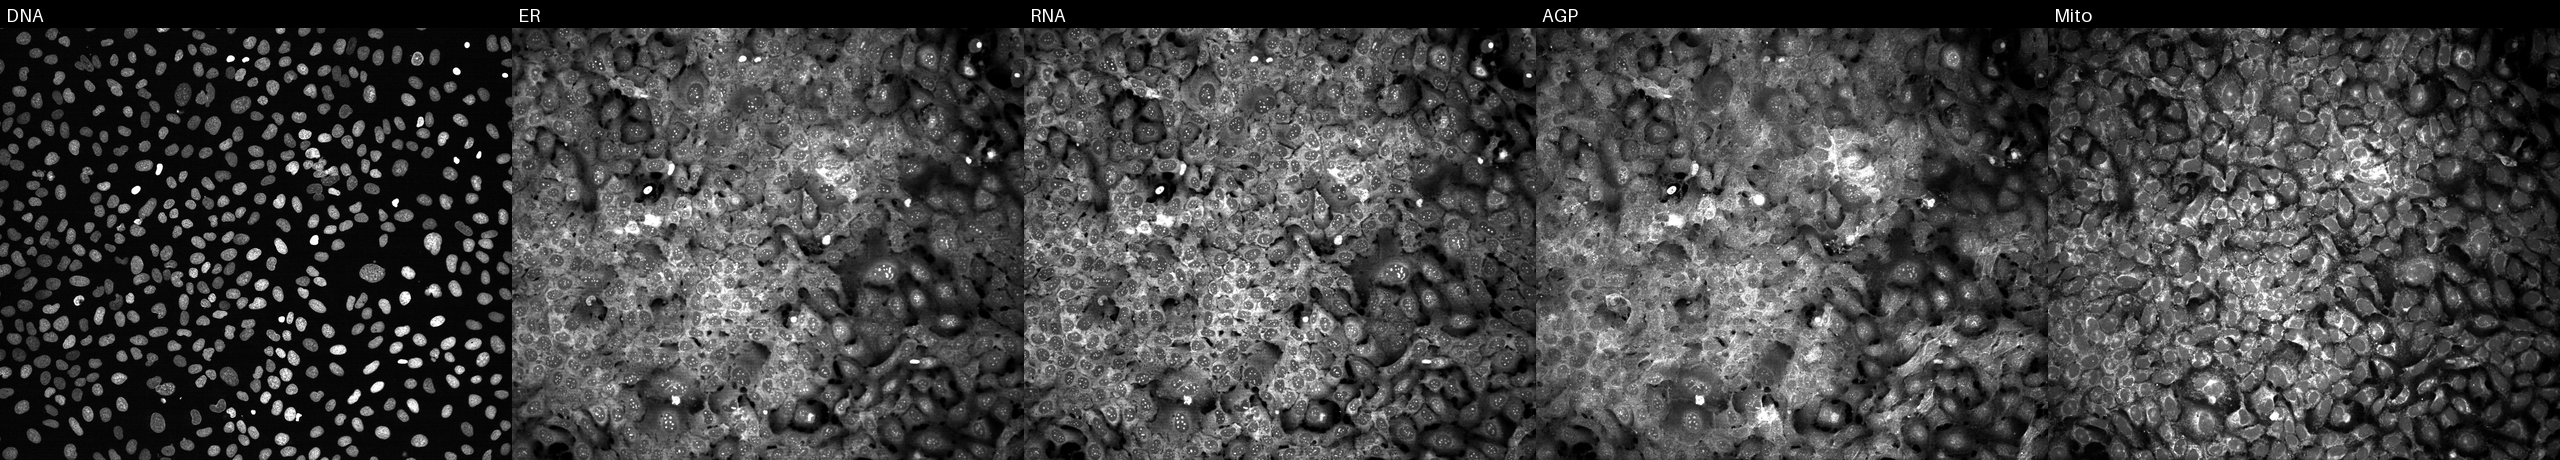
This image strip shows the five Cell Painting channels for a single field of U2OS cells treated with FK-866 (positive-control compound). The five panels, left to right, show Hoechst 33342, concanavalin A, SYTO 14, phalloidin and WGA, MitoTracker.